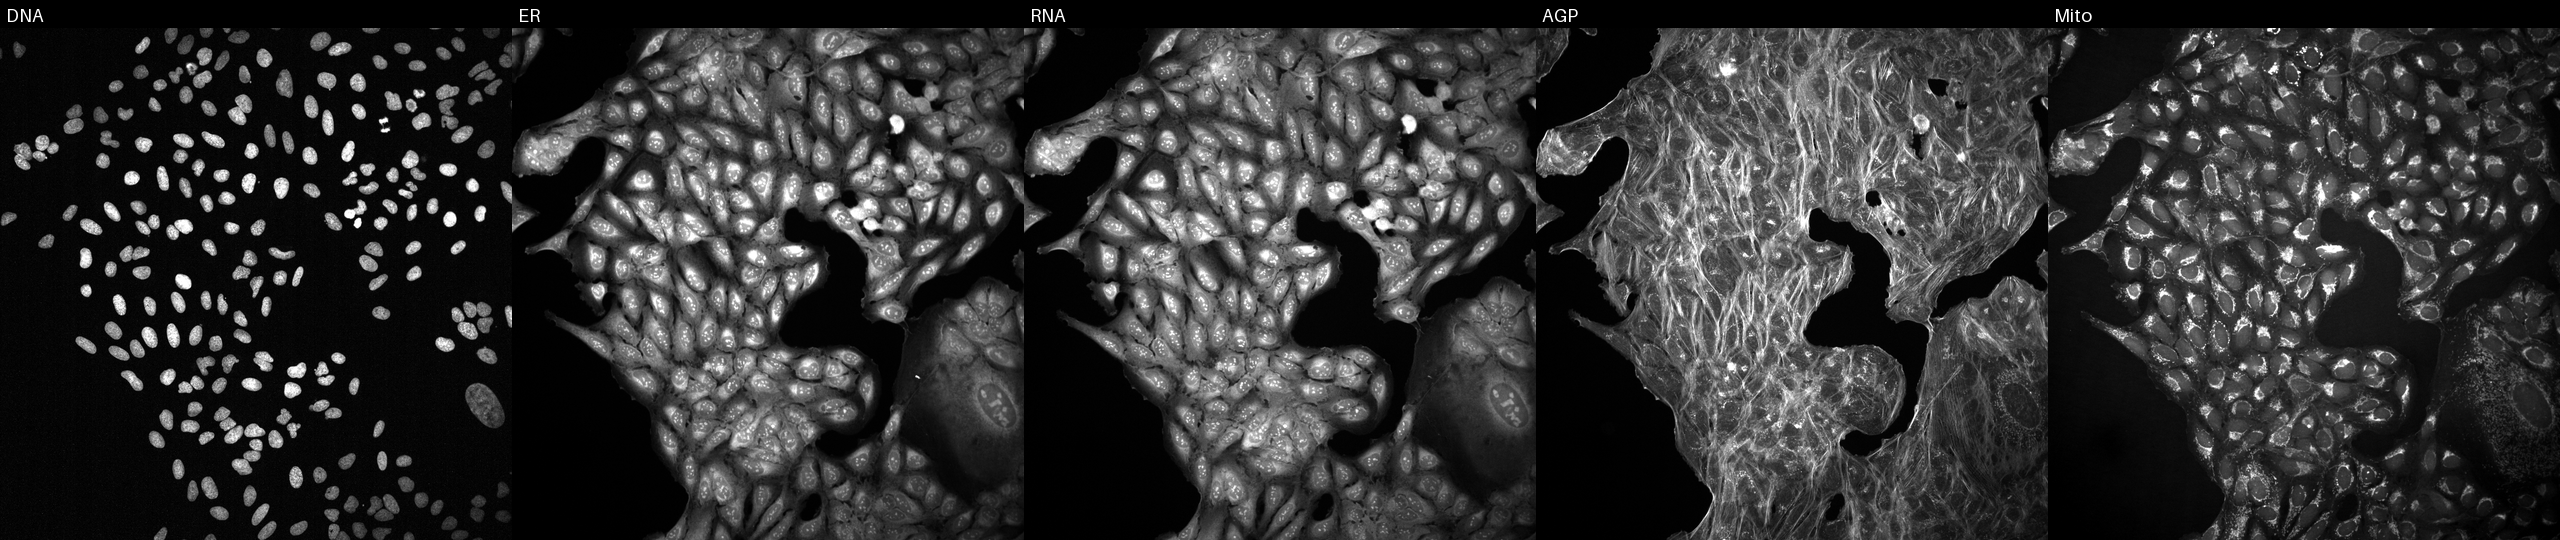
JUMP Cell Painting — COMPOUND plate. U2OS cells treated with DMSO vehicle only (negative control). Channels (left→right): DNA (nuclei); ER (endoplasmic reticulum); RNA (nucleoli and cytoplasmic RNA); AGP (actin cytoskeleton, Golgi, and plasma membrane); Mito (mitochondria).